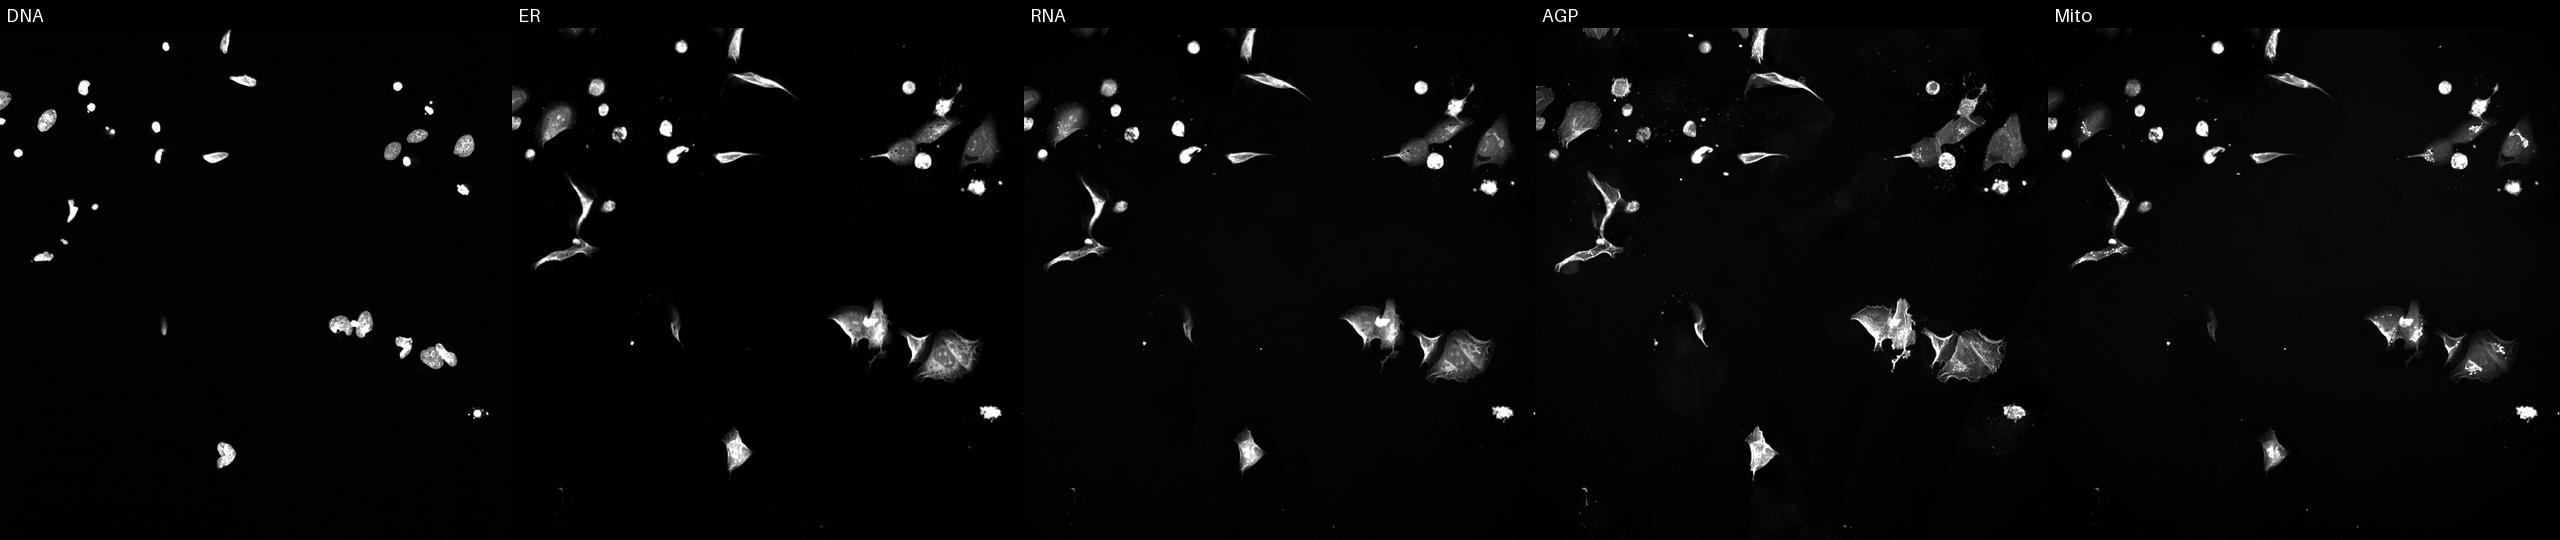
From left to right: DNA, ER, RNA, AGP, and Mito. U2OS osteosarcoma cells perturbed with a small-molecule compound. Cell Painting assay, JUMP-CP dataset. Source 5, plate ACPJUM012, well J02.